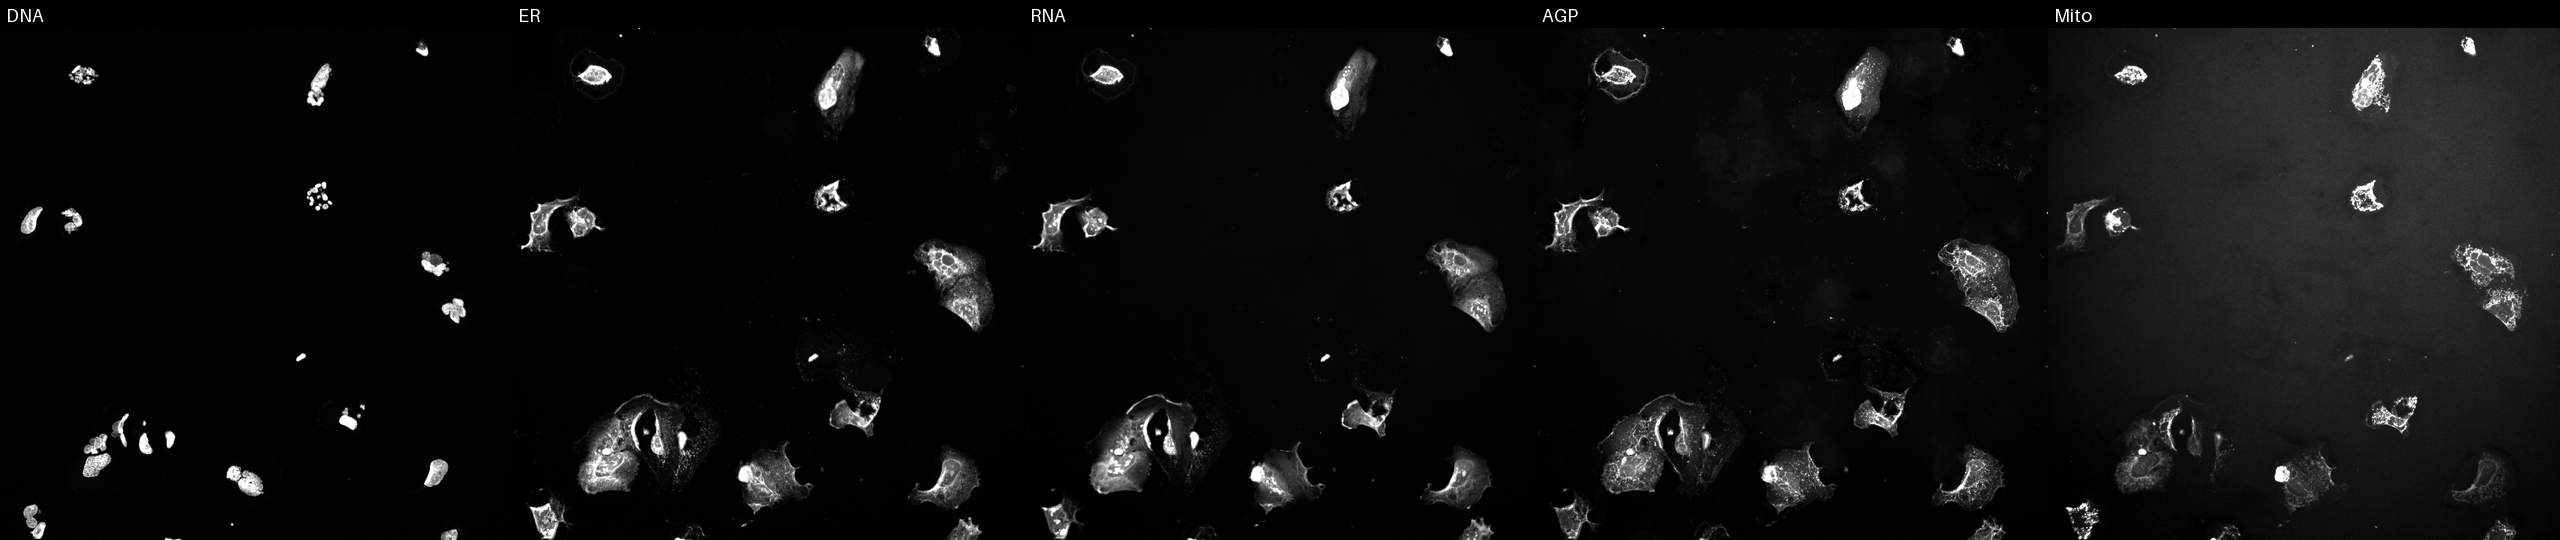
Channels (left→right): DNA (nuclei); ER (endoplasmic reticulum); RNA (nucleoli and cytoplasmic RNA); AGP (actin cytoskeleton, Golgi, and plasma membrane); Mito (mitochondria). U2OS osteosarcoma cells exposed to a small-molecule compound (JUMP id JCP2022_077096). Cell Painting assay, JUMP-CP dataset.